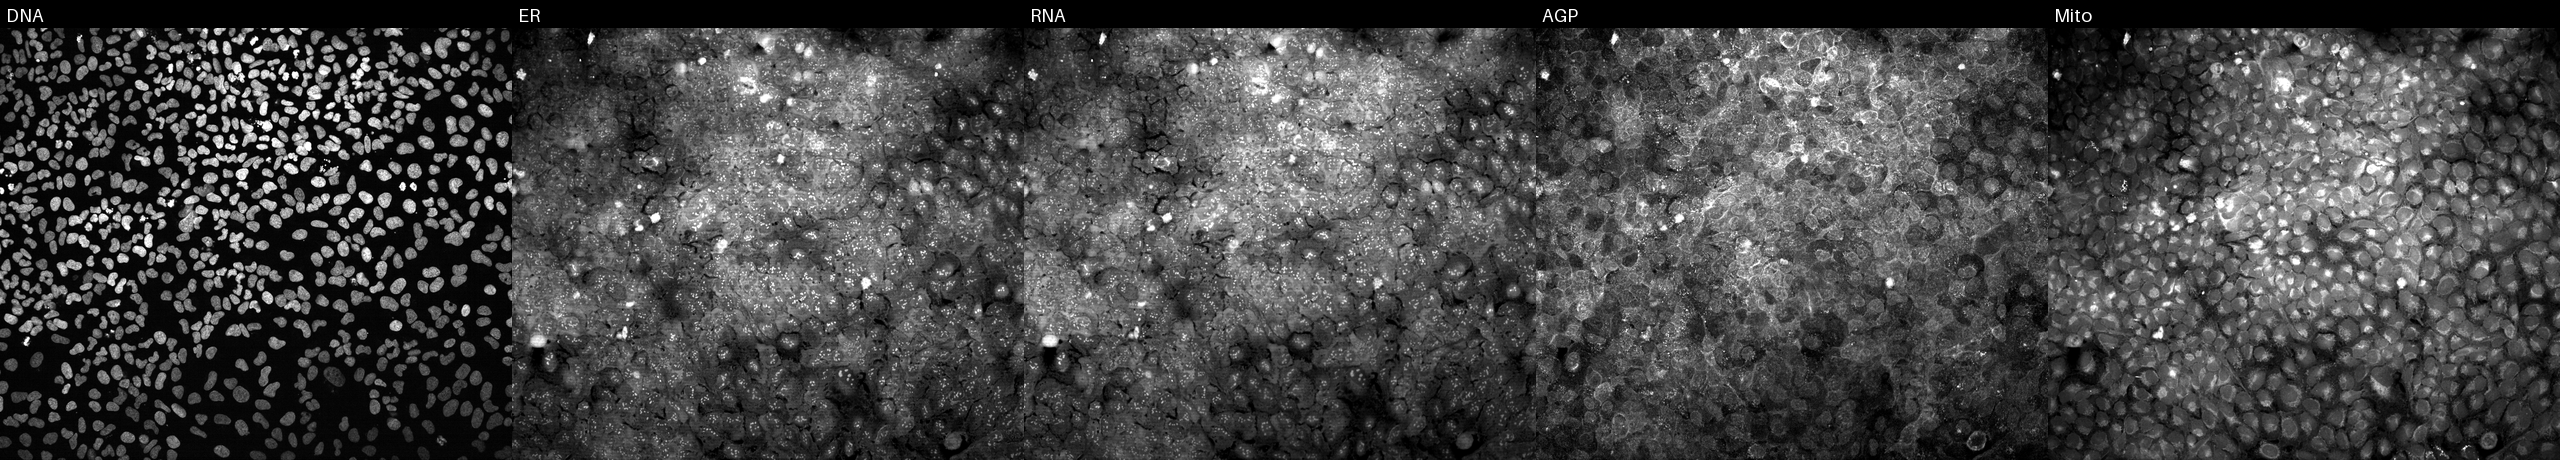
The five panels, left to right, show Hoechst 33342, concanavalin A, SYTO 14, phalloidin and WGA, MitoTracker. U2OS osteosarcoma cells with ACOX1 knocked out by CRISPR. Cell Painting assay, JUMP-CP dataset.